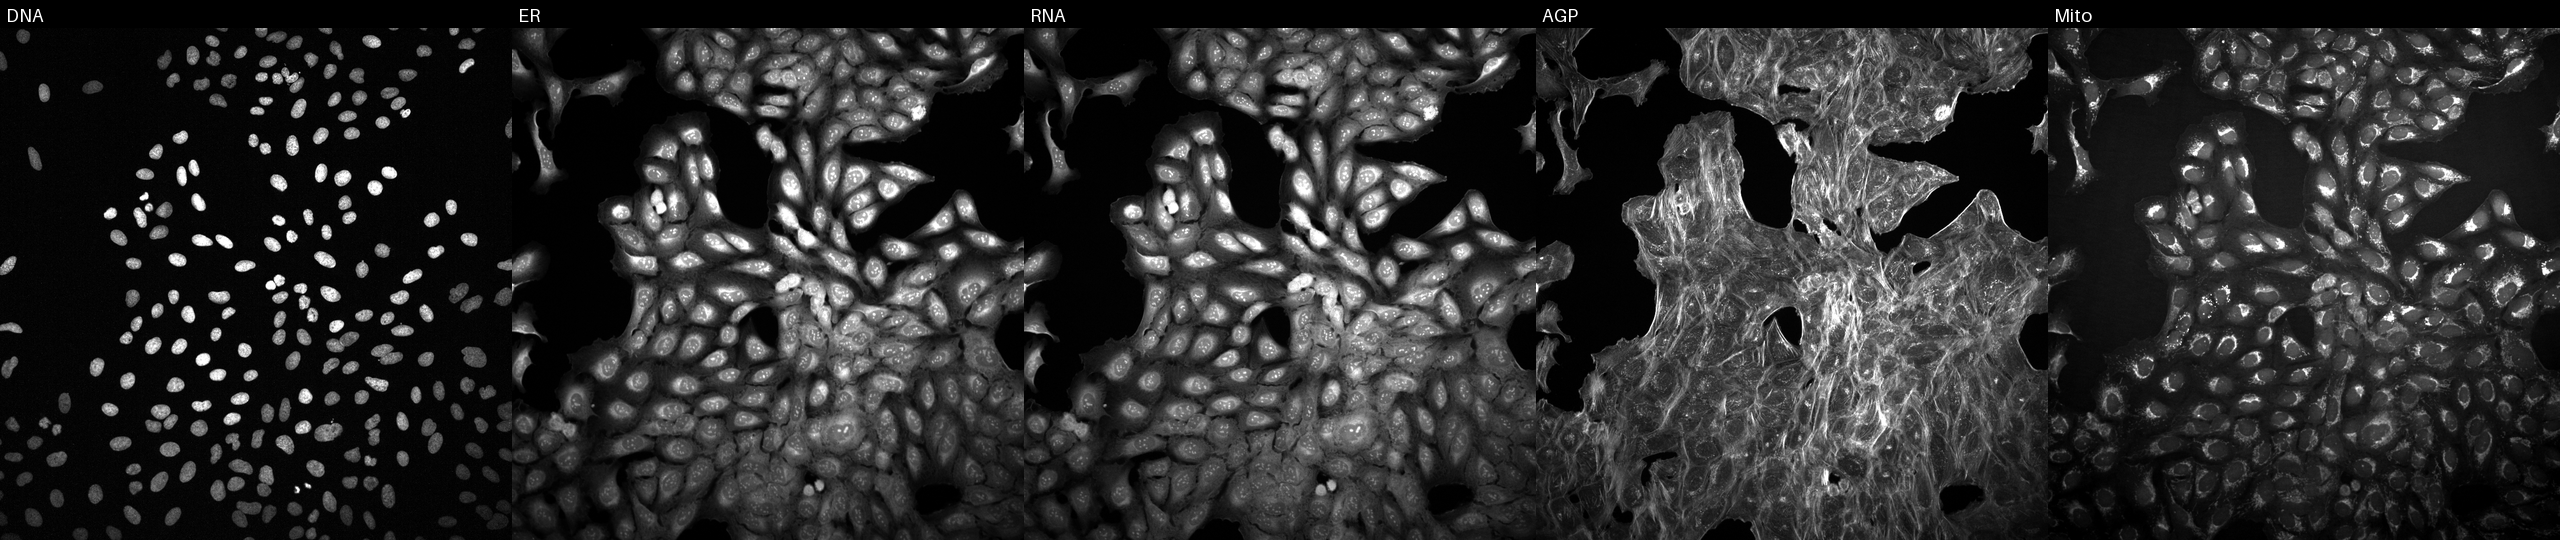
The five panels, left to right, show Hoechst 33342, concanavalin A, SYTO 14, phalloidin and WGA, MitoTracker. U2OS osteosarcoma cells treated with a small-molecule compound (InChIKey KITHXNPZEITZLV-UHFFFAOYSA-N). Cell Painting assay, JUMP-CP dataset. Source 2, plate 1053601763, well O13.